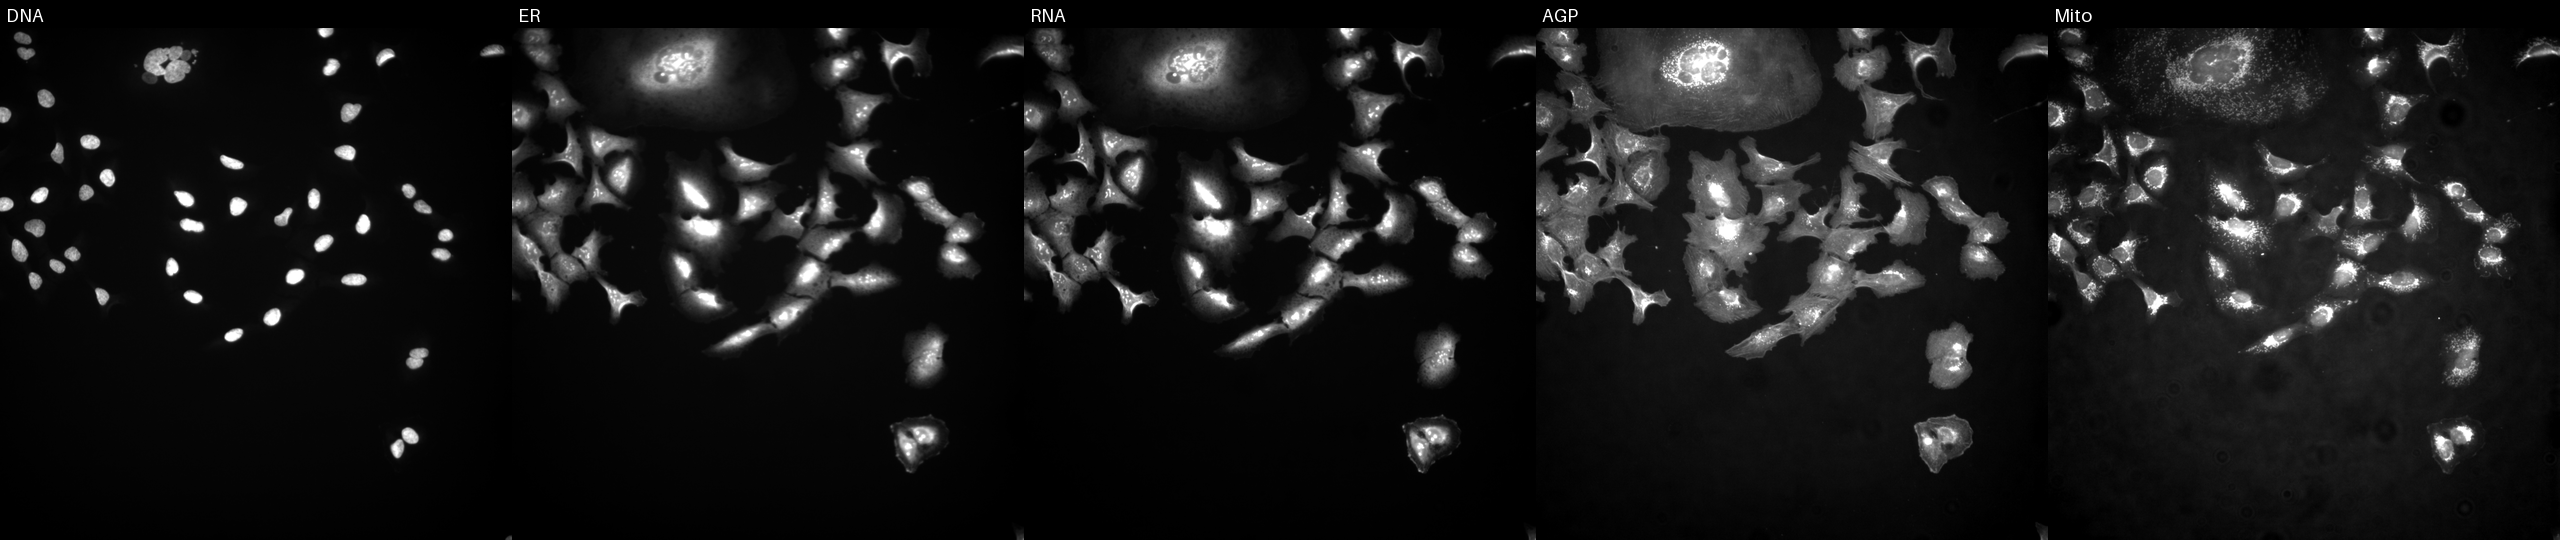
JUMP Cell Painting — ORF plate. U2OS cells overexpressing SNW1 via ORF transduction. The five panels, left to right, show DNA (nuclei); ER (endoplasmic reticulum); RNA (nucleoli and cytoplasmic RNA); AGP (actin cytoskeleton, Golgi, and plasma membrane); Mito (mitochondria). Source 4, plate BR00117035, well L08.